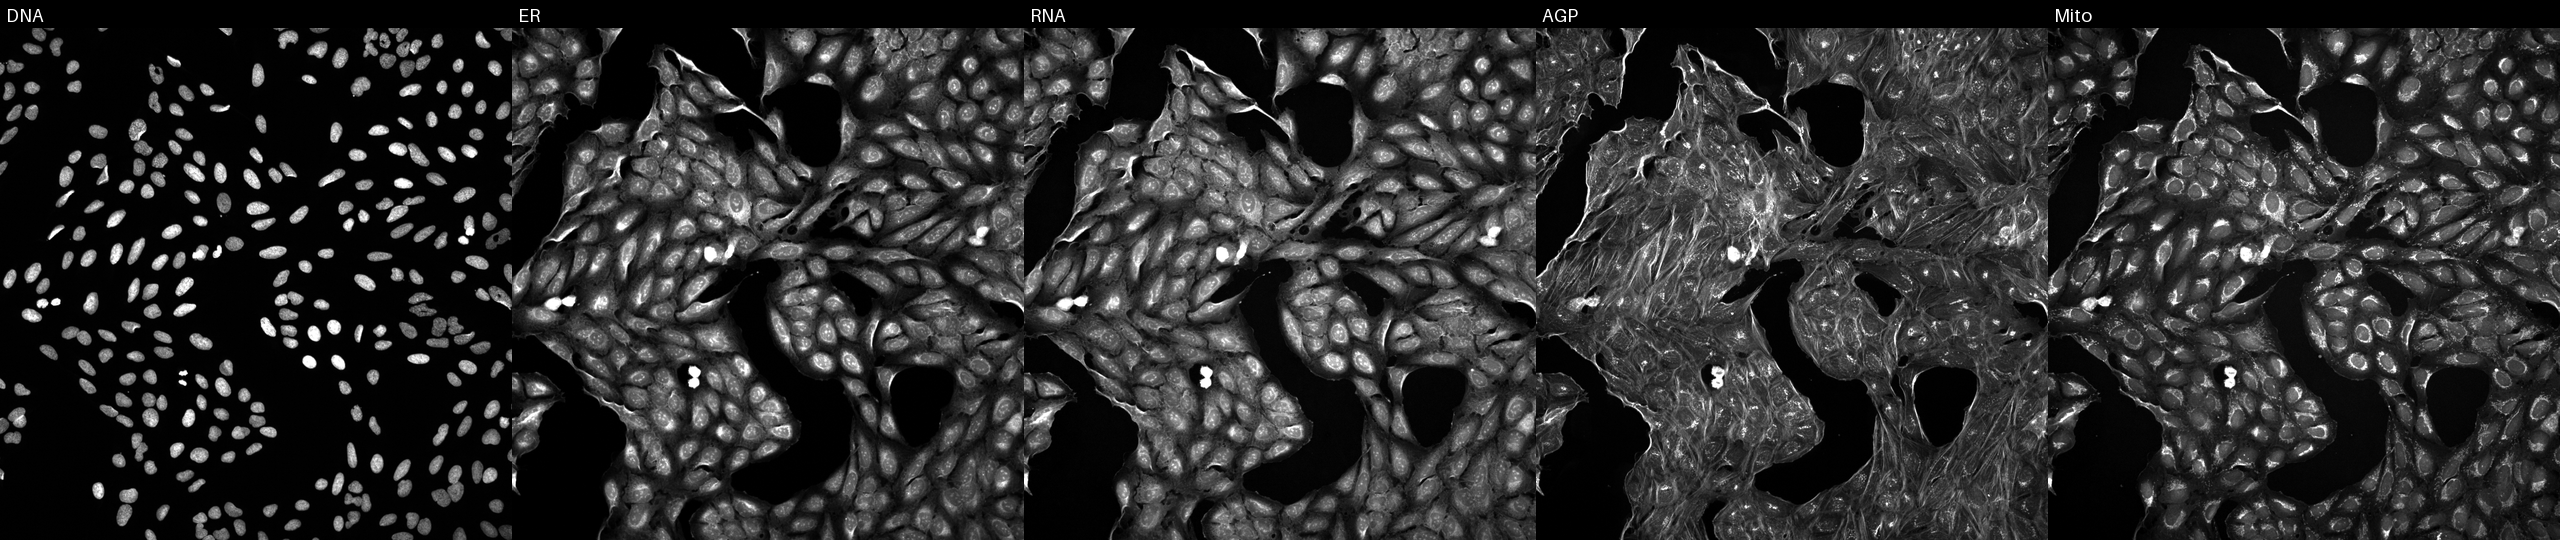
High-content fluorescence microscopy (Cell Painting). Cell line: U2OS. Perturbation: exposed to a small-molecule compound (InChIKey SGRYPYWGNKJSDL-UHFFFAOYSA-N) (JUMP id JCP2022_083099). Channels (left→right): DNA, ER, RNA, AGP, and Mito.